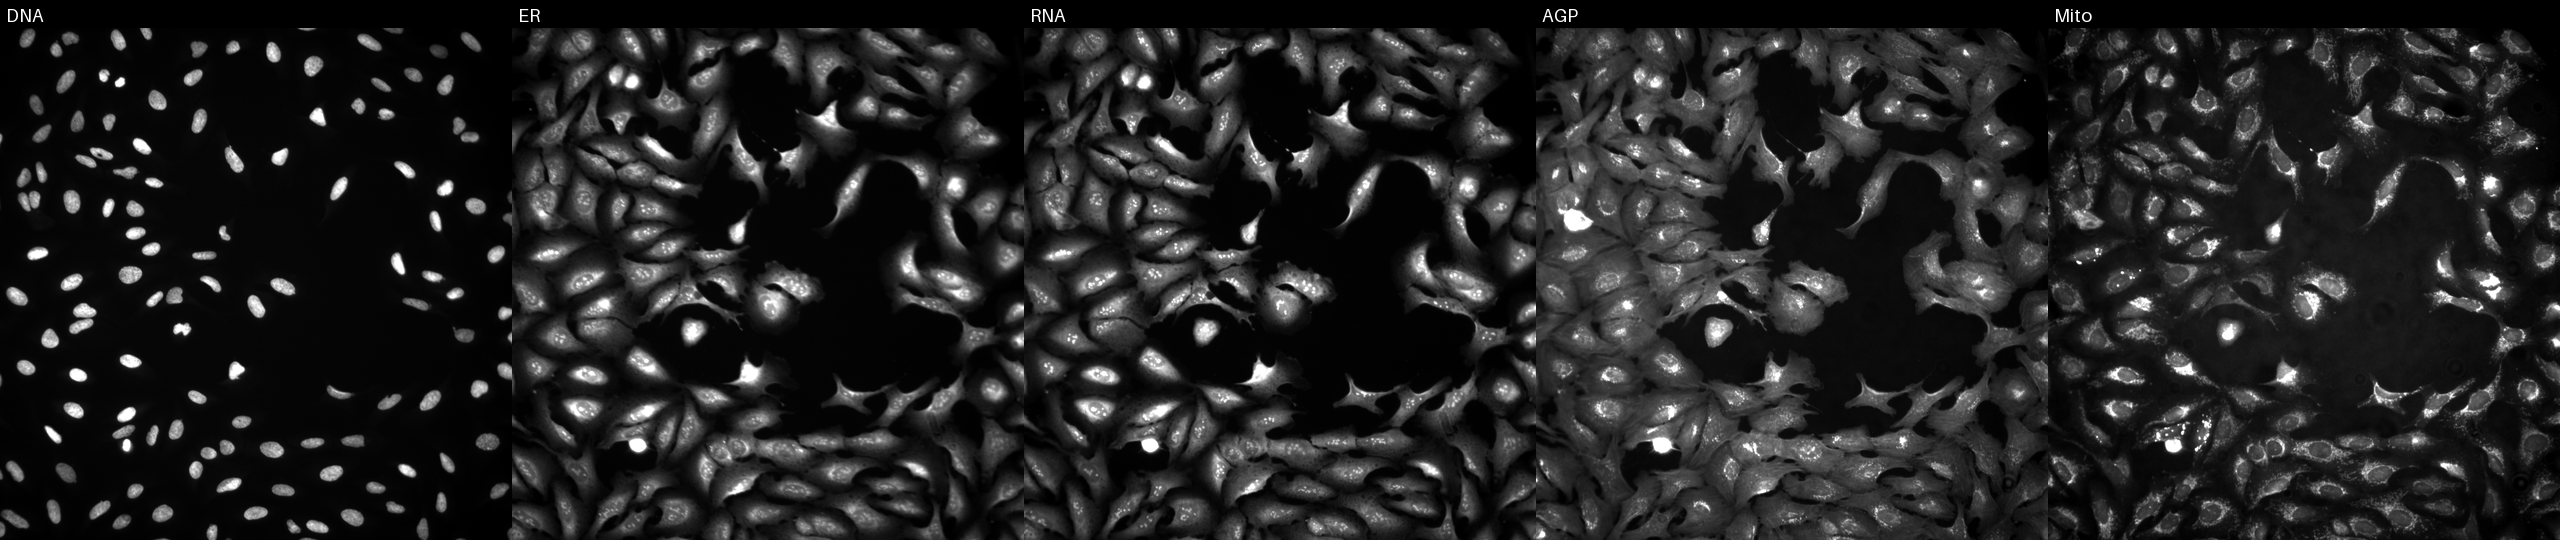
Five-channel Cell Painting image of U2OS cells overexpressing TIMM21 via ORF transduction. The five panels, left to right, show DNA, ER, RNA, AGP, and Mito.